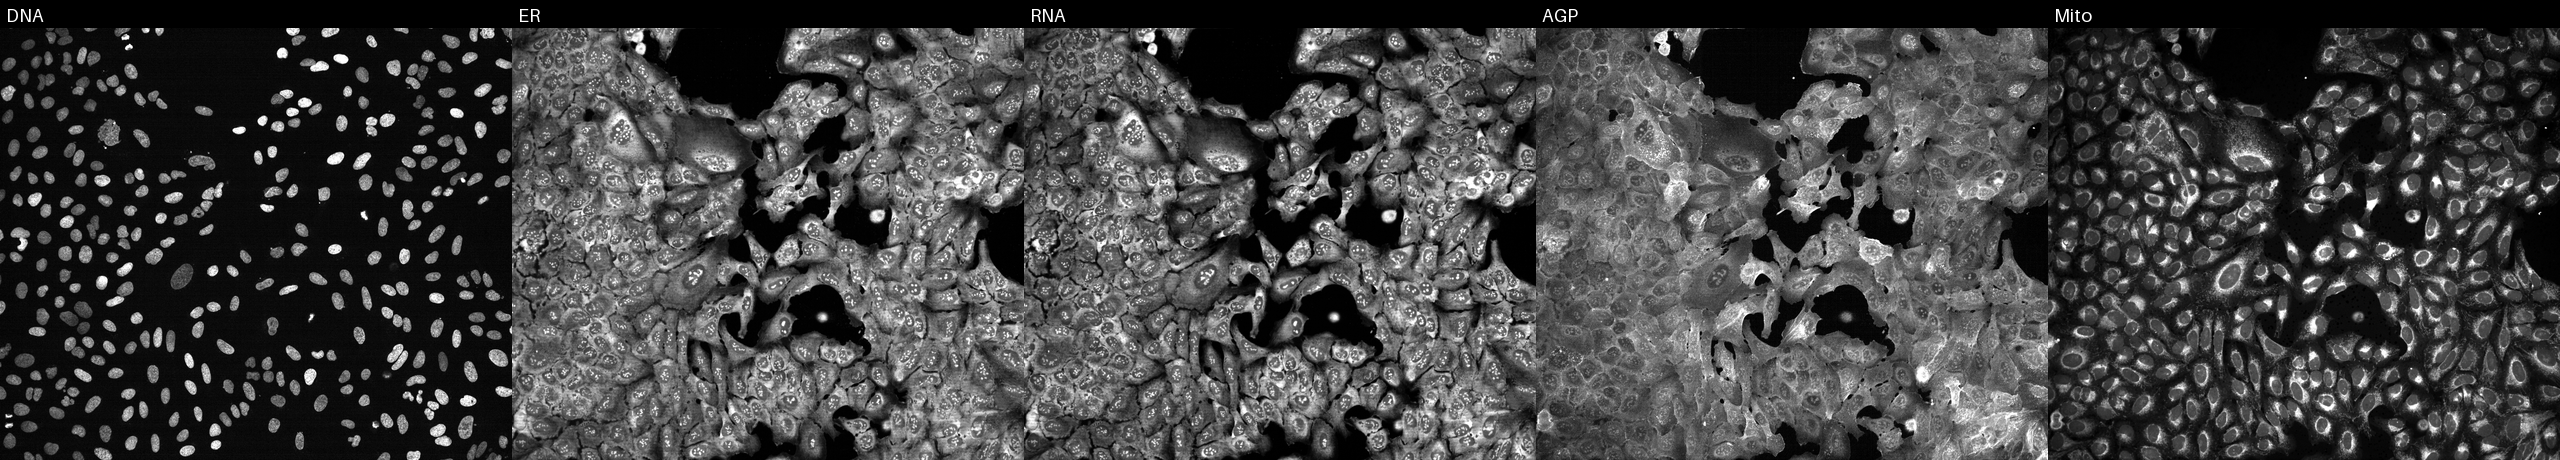
Five-channel Cell Painting image of U2OS cells with VEGFA knocked out by CRISPR. From left to right: Hoechst 33342, concanavalin A, SYTO 14, phalloidin and WGA, MitoTracker. Source 13, plate CP-CC9-R2-02, well C15.